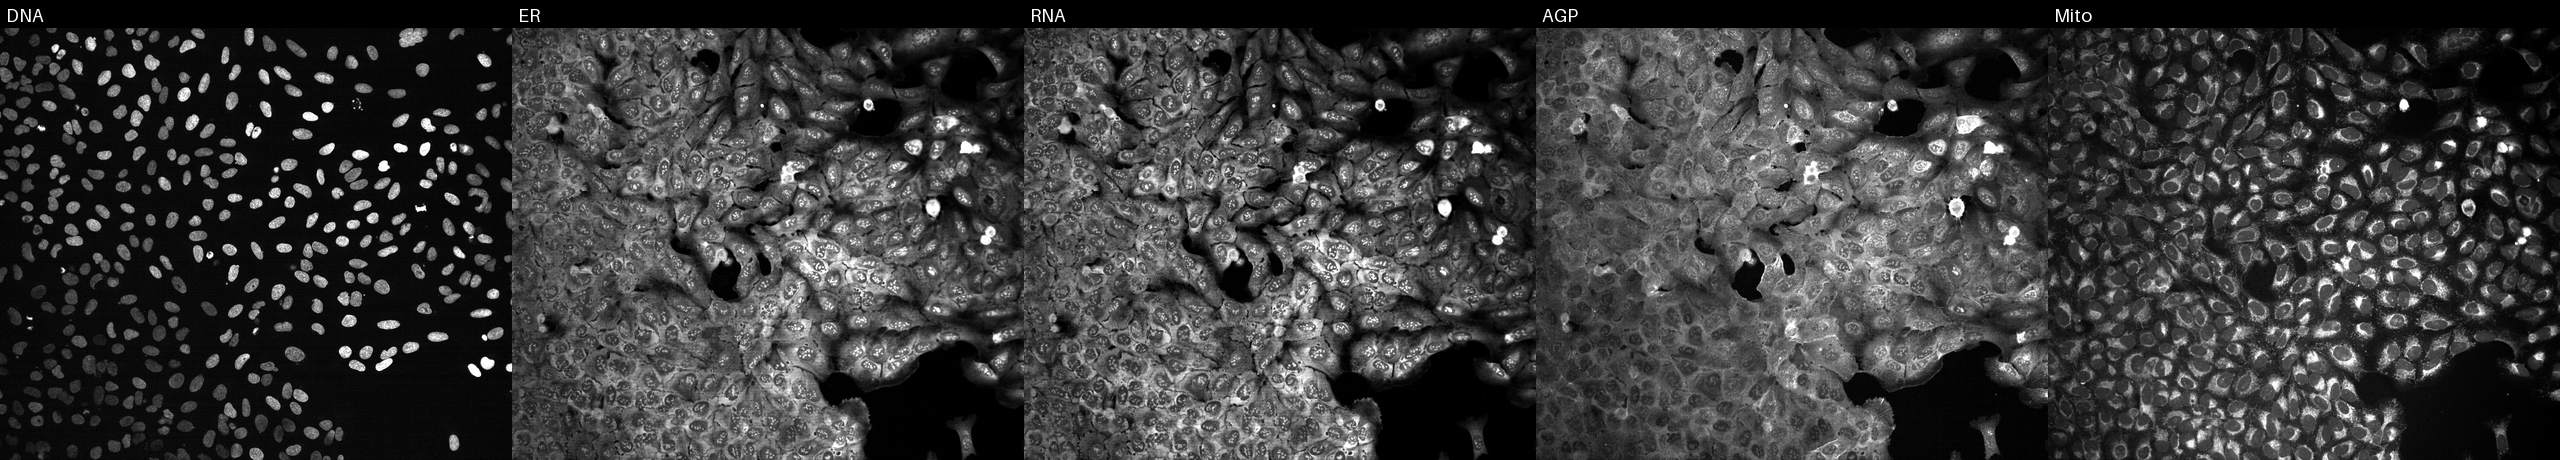
U2OS cells, Cell Painting assay, following CRISPR knockout of ARSK (JUMP id JCP2022_800607). Panels show, left to right, DNA, ER, RNA, AGP, and Mito. Each panel is percentile-stretched 16-bit fluorescence.